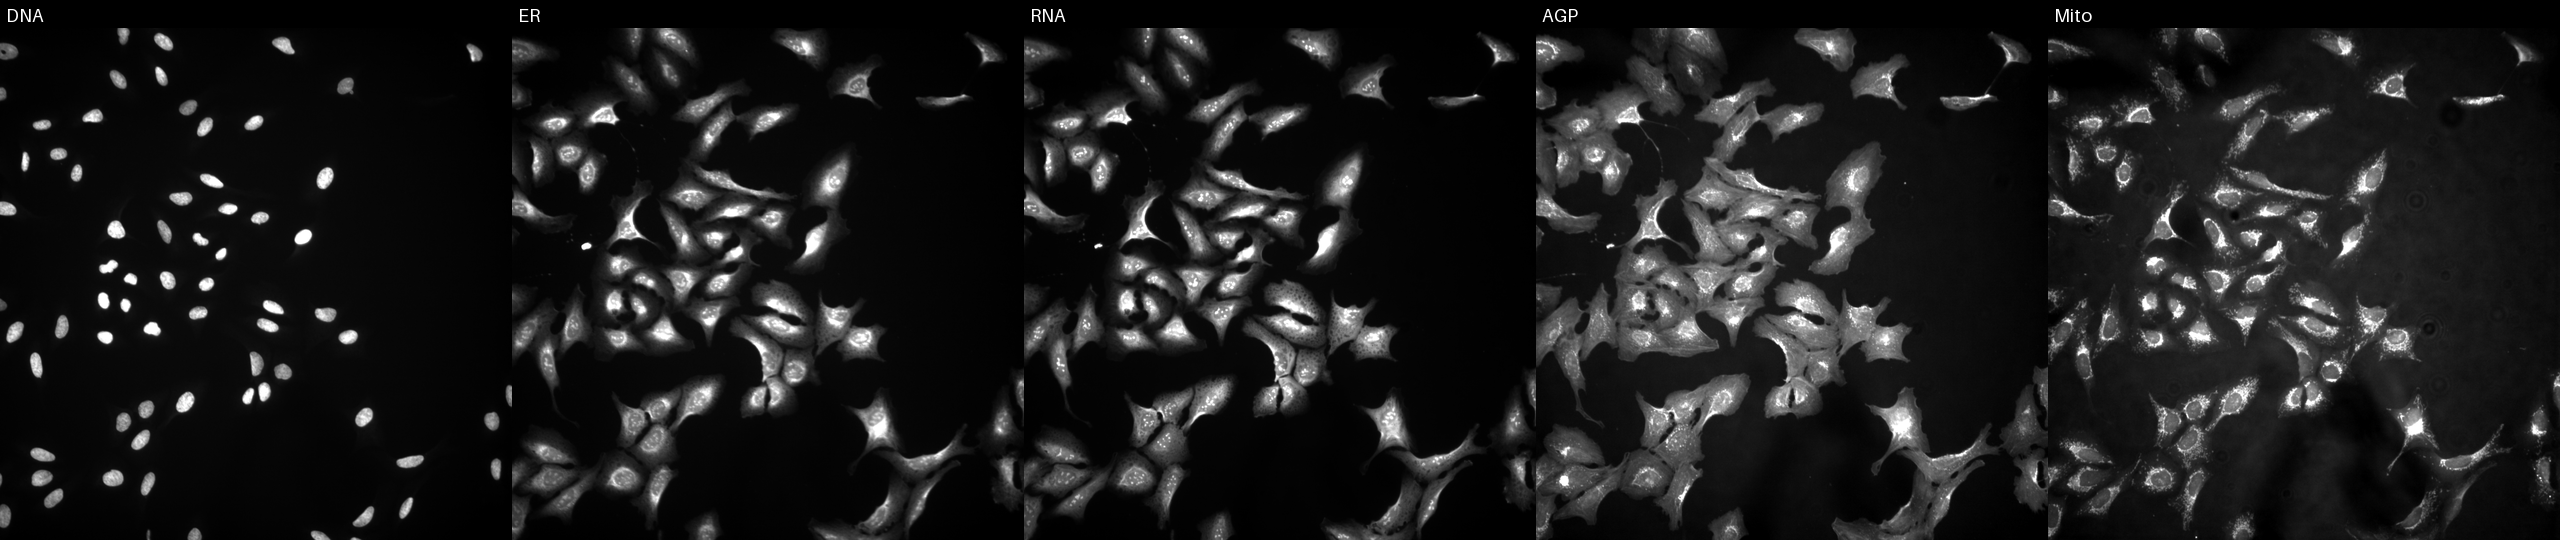
This image strip shows the five Cell Painting channels for a single field of U2OS cells transduced with an ORF construct for ARF5. Panels show, left to right, DNA (nuclei); ER (endoplasmic reticulum); RNA (nucleoli and cytoplasmic RNA); AGP (actin cytoskeleton, Golgi, and plasma membrane); Mito (mitochondria).